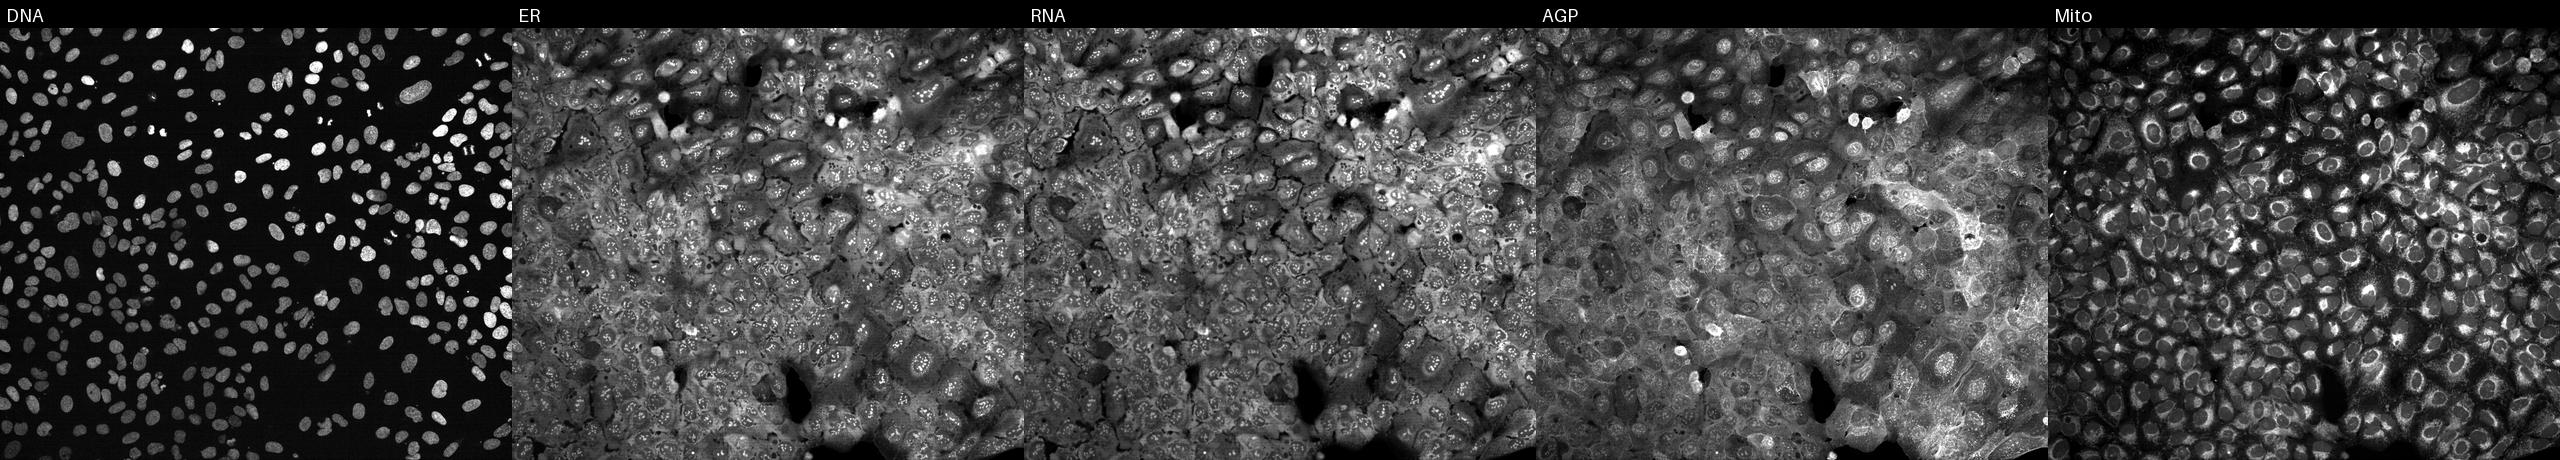
Five-channel Cell Painting image of U2OS cells with ANGPTL2 knocked out by CRISPR. From left to right: DNA, ER, RNA, AGP, and Mito. Source 13, plate CP-CC9-R4-04, well P04.